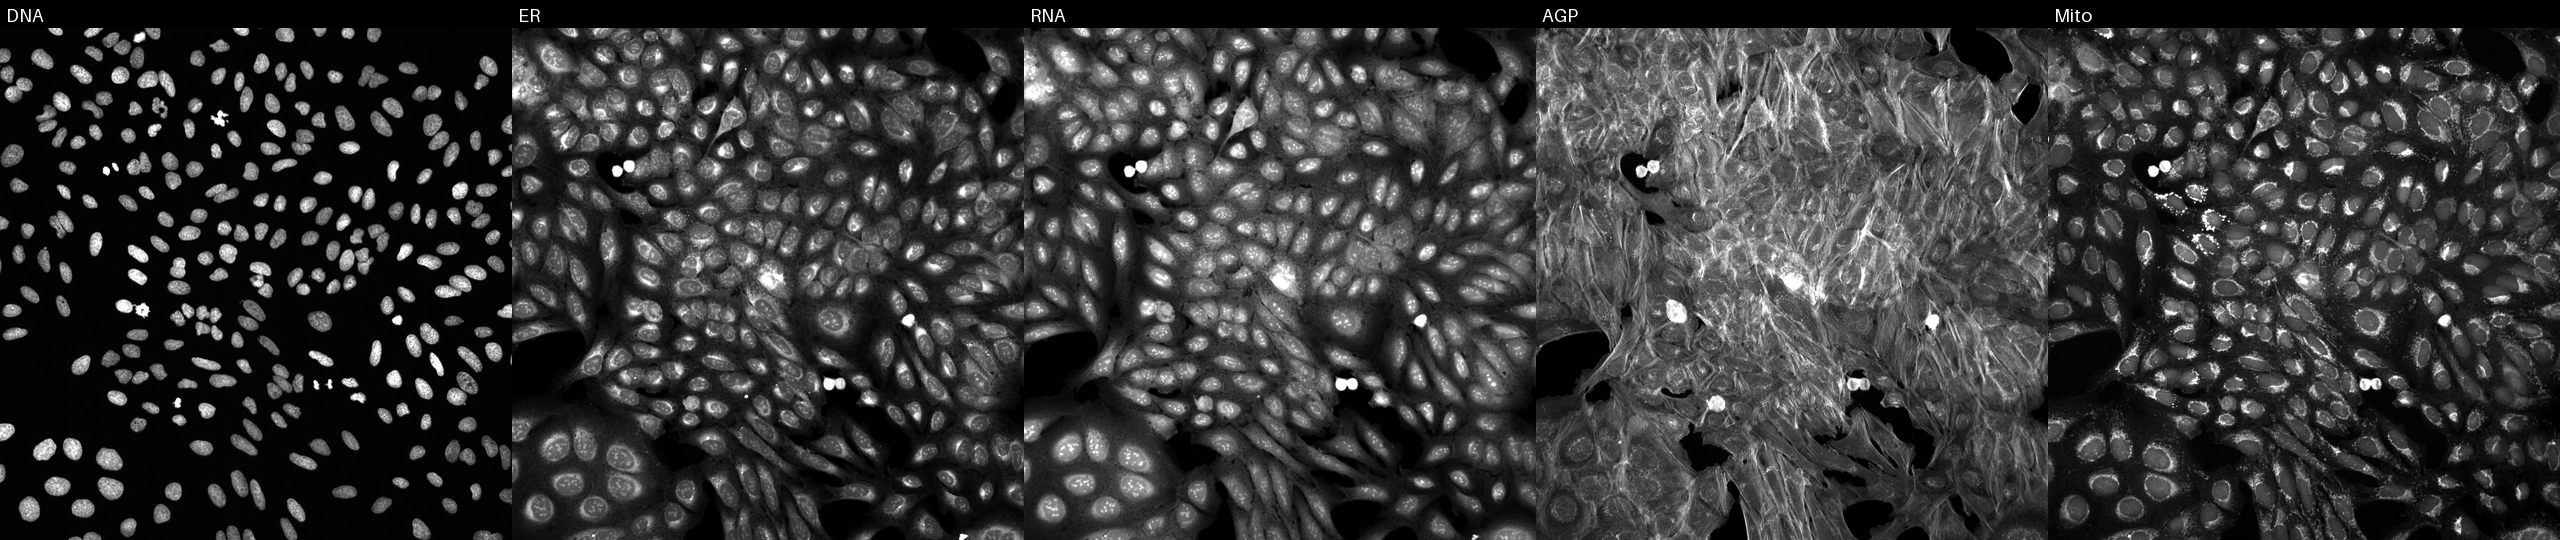
U2OS cells, Cell Painting assay, treated with DMSO vehicle only (negative control) (JUMP id JCP2022_033924). From left to right: DNA (nuclei); ER (endoplasmic reticulum); RNA (nucleoli and cytoplasmic RNA); AGP (actin cytoskeleton, Golgi, and plasma membrane); Mito (mitochondria). Each panel is percentile-stretched 16-bit fluorescence.